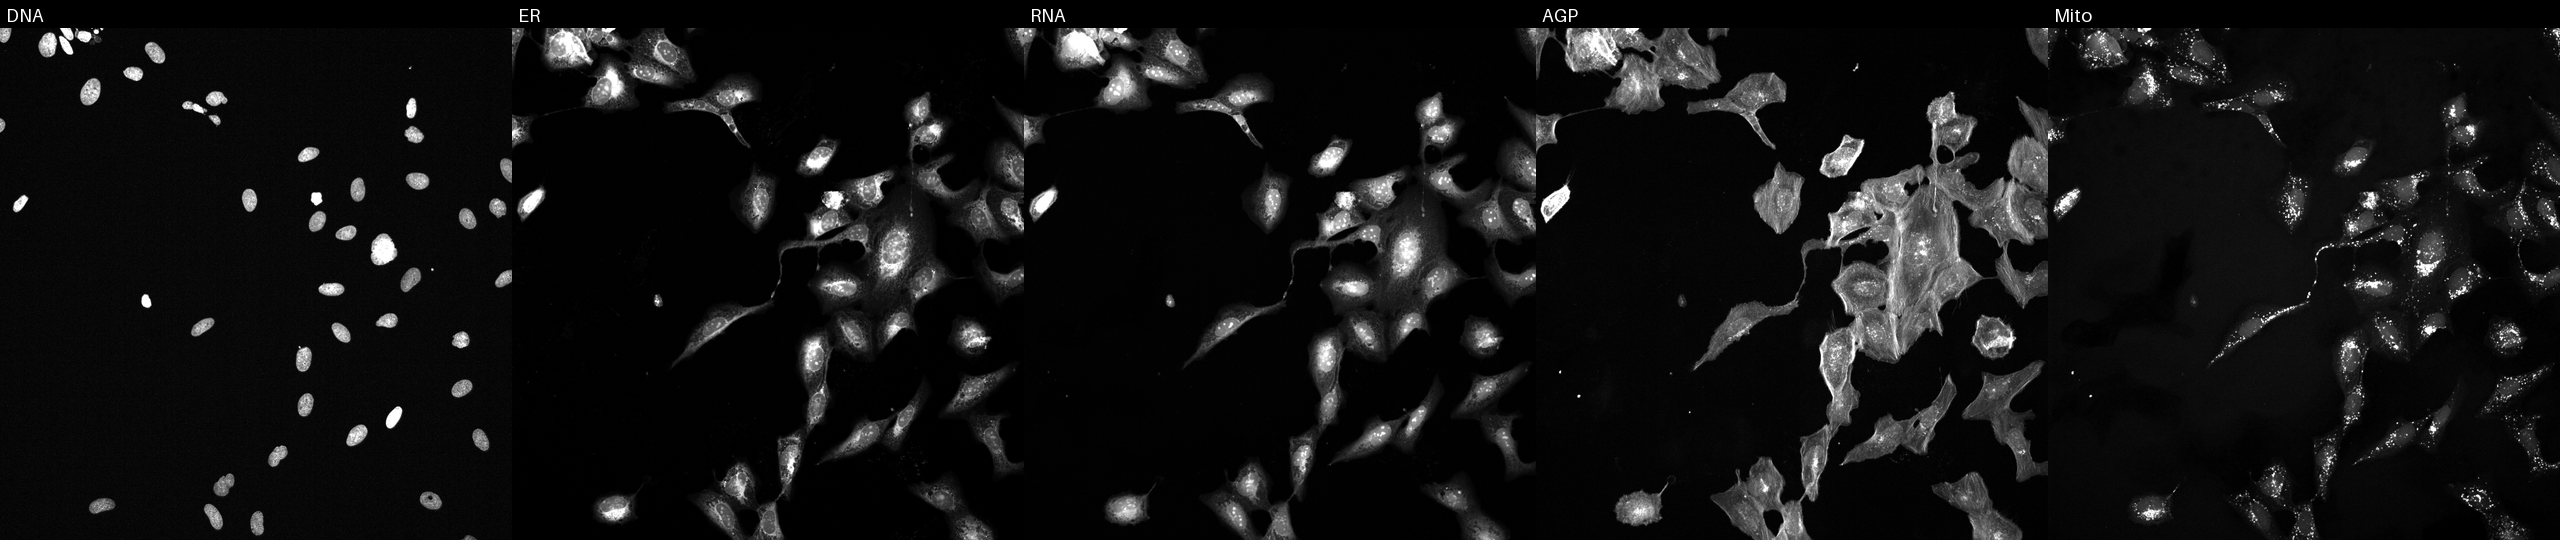
High-content fluorescence microscopy (Cell Painting). Cell line: U2OS. Perturbation: treated with a small-molecule compound (InChIKey QNRODODTMXCRKU-UHFFFAOYSA-N). The five panels, left to right, show Hoechst 33342, concanavalin A, SYTO 14, phalloidin and WGA, MitoTracker. Source 6, plate 110000293081, well O13.